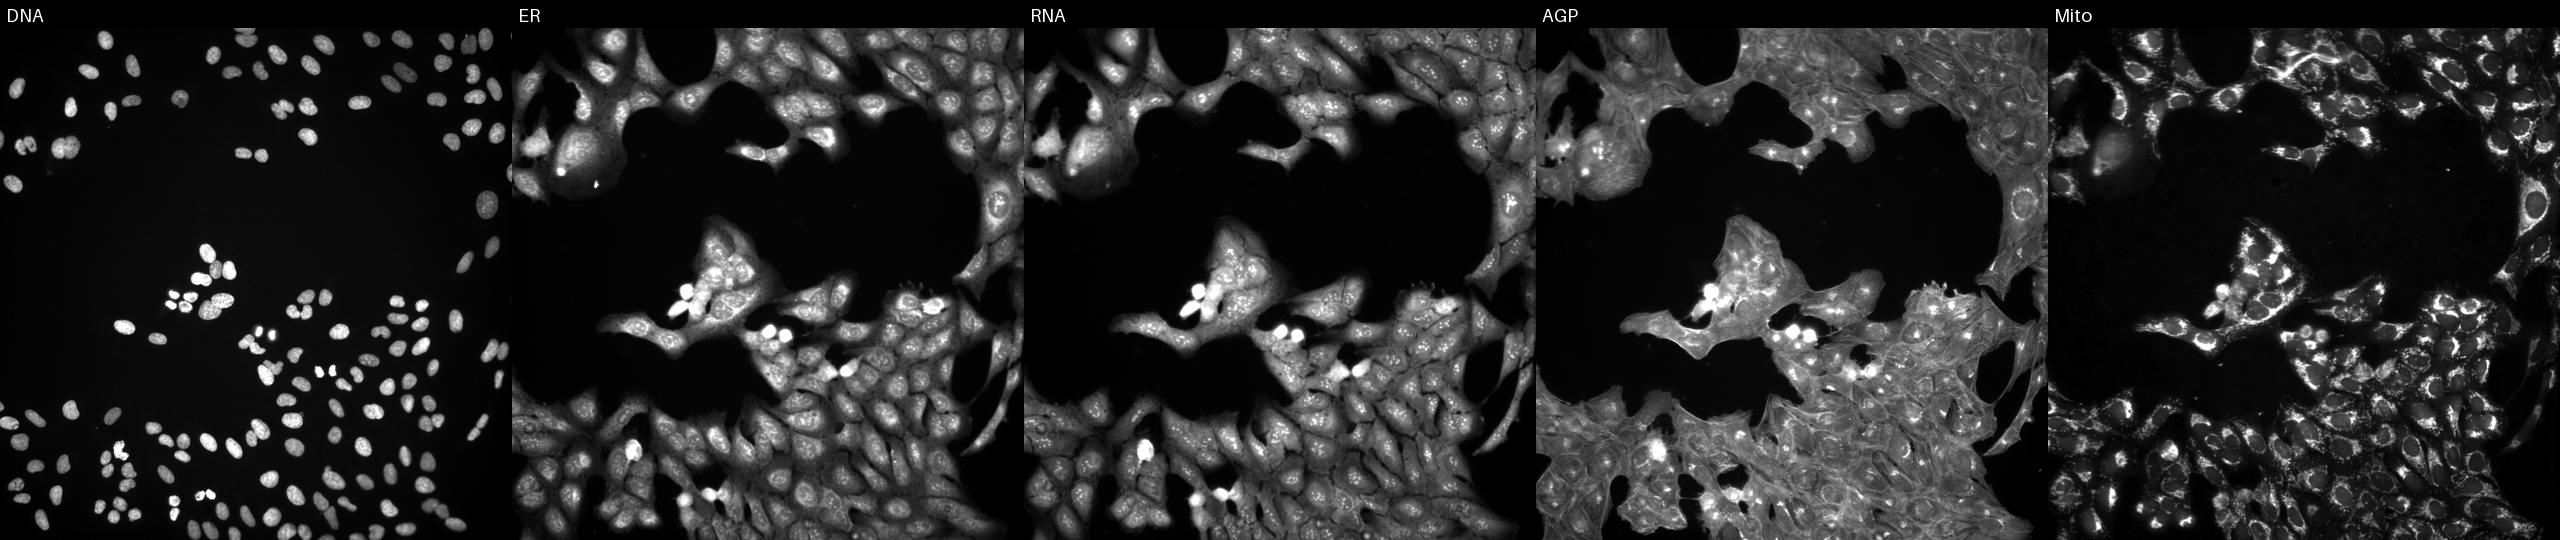
High-content fluorescence microscopy (Cell Painting). Cell line: U2OS. Perturbation: treated with a small-molecule compound (InChIKey PMXMIIMHBWHSKN-UHFFFAOYSA-N). Channels (left→right): Hoechst 33342, concanavalin A, SYTO 14, phalloidin and WGA, MitoTracker.